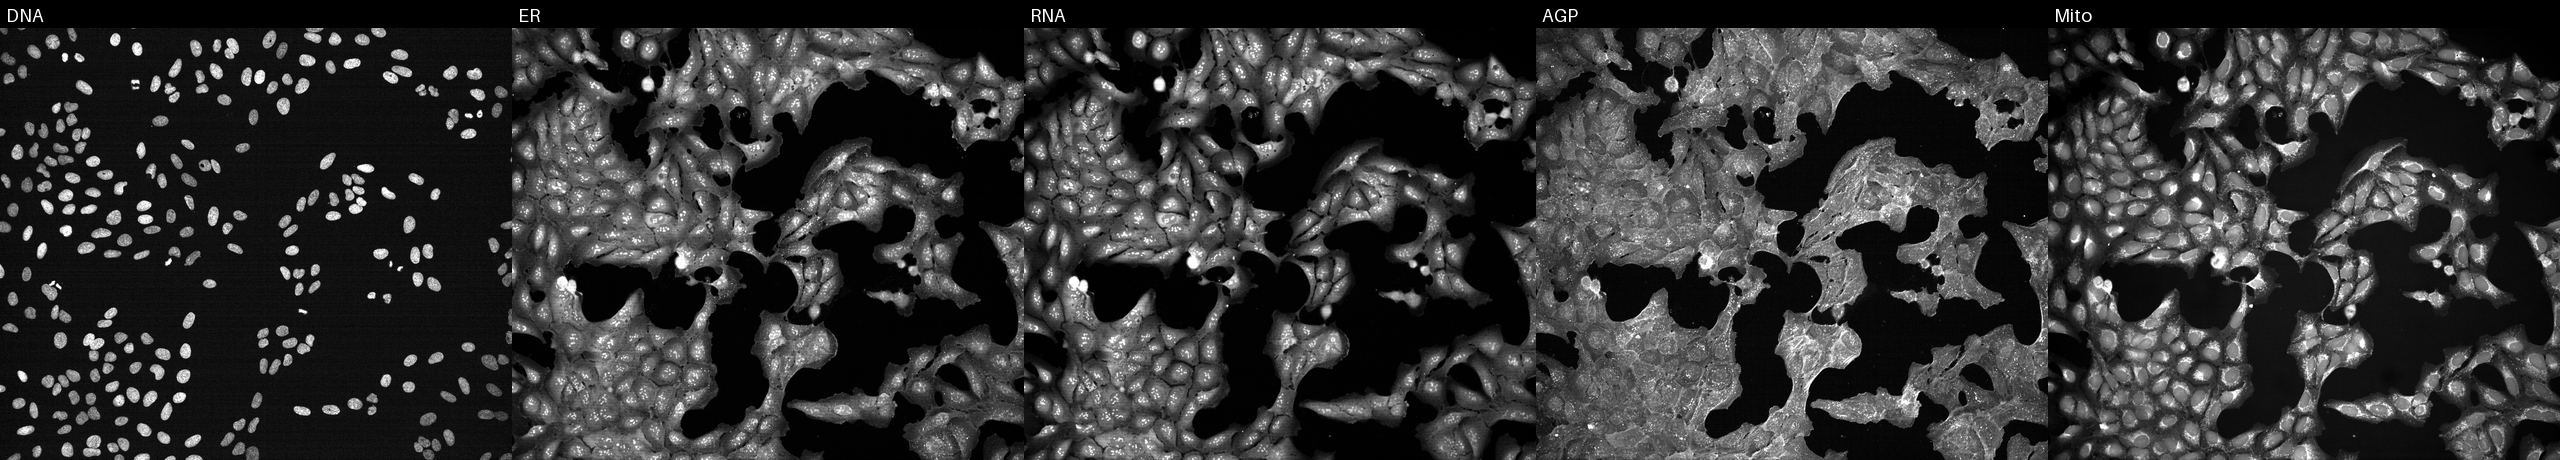
U2OS cells, Cell Painting assay, perturbed with a small-molecule compound (InChIKey UZDORQWMYRRLQV-UHFFFAOYSA-N). From left to right: DNA, ER, RNA, AGP, and Mito. Each panel is percentile-stretched 16-bit fluorescence.